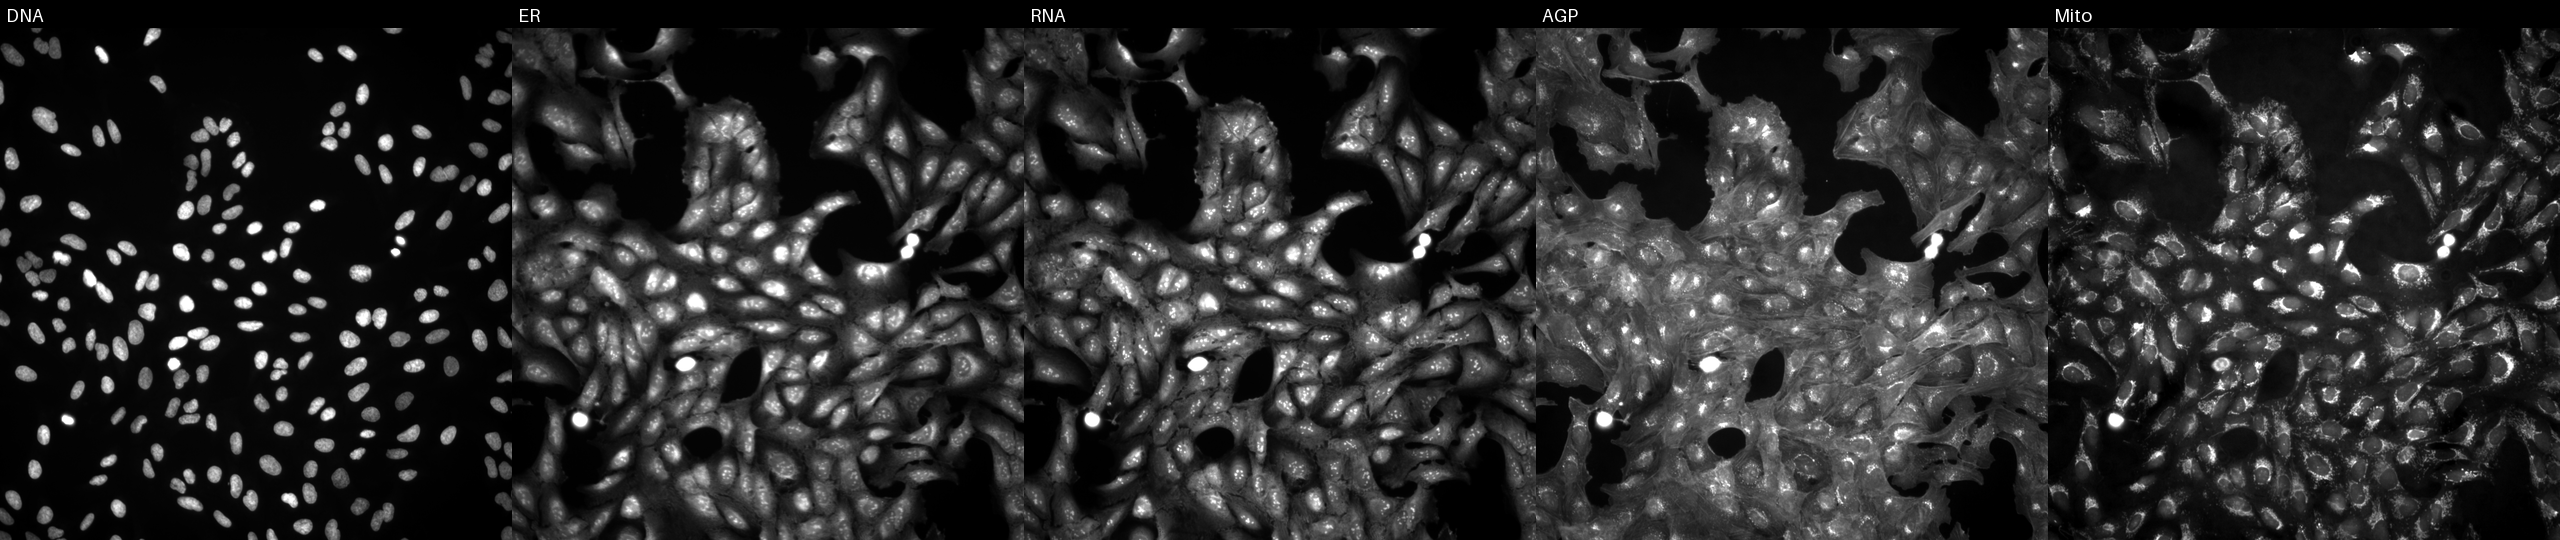
JUMP Cell Painting — ORF plate. U2OS cells untreated (empty-well control) (JUMP id JCP2022_999999). From left to right: Hoechst 33342, concanavalin A, SYTO 14, phalloidin and WGA, MitoTracker. Source 4, plate BR00123946, well F07.